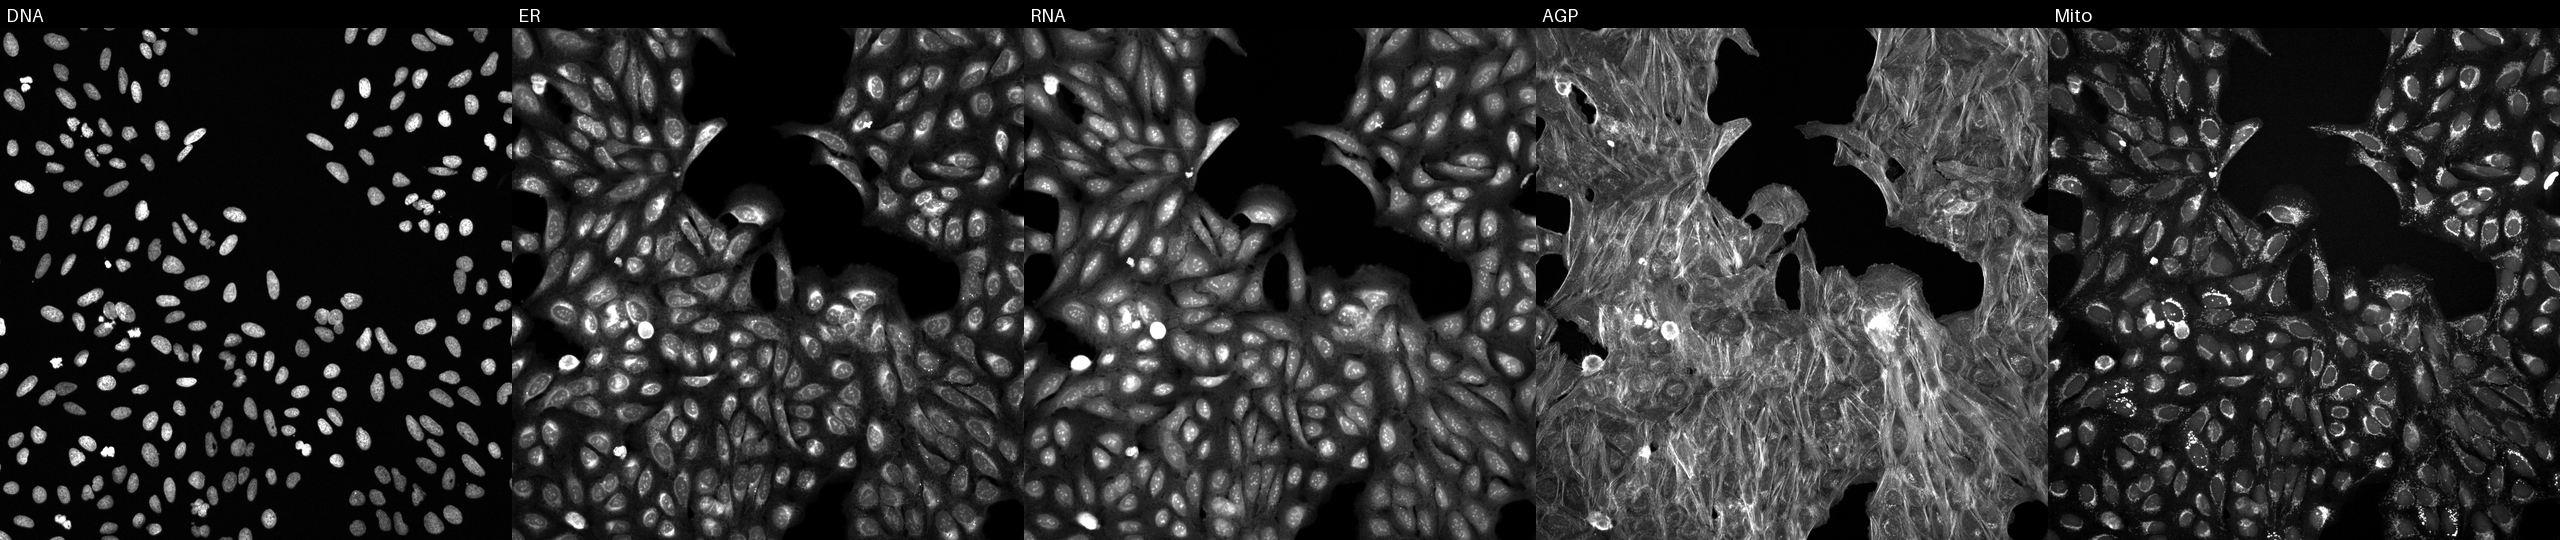
U2OS cells, Cell Painting assay, treated with a small-molecule compound (InChIKey JILQMTFIBXRTME-UHFFFAOYSA-N) [SMILES: O=C(NCc1ccc(F)c(F)c1)C1=COC2=NC(=O)N(Cc3ccc(F)cc3)CCN12] (JUMP id JCP2022_039989). The five panels, left to right, show Hoechst 33342, concanavalin A, SYTO 14, phalloidin and WGA, MitoTracker. Each panel is percentile-stretched 16-bit fluorescence.